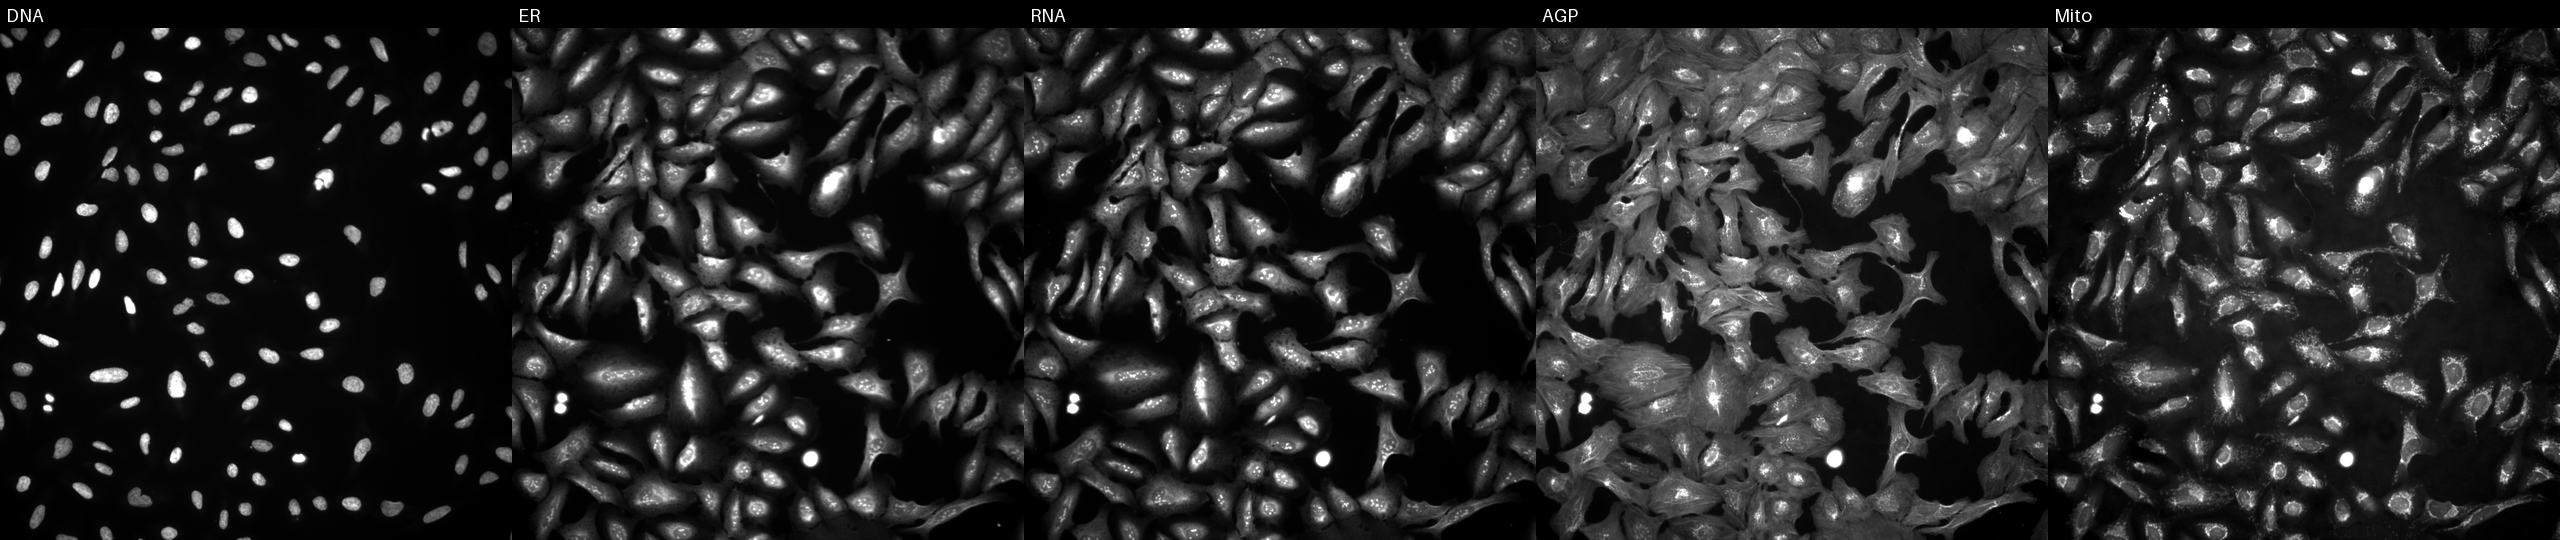
From left to right: DNA (nuclei); ER (endoplasmic reticulum); RNA (nucleoli and cytoplasmic RNA); AGP (actin cytoskeleton, Golgi, and plasma membrane); Mito (mitochondria). U2OS osteosarcoma cells overexpressing ATP6V1G2 via ORF transduction (JUMP id JCP2022_900130). Cell Painting assay, JUMP-CP dataset. Source 4, plate BR00124784, well D17.